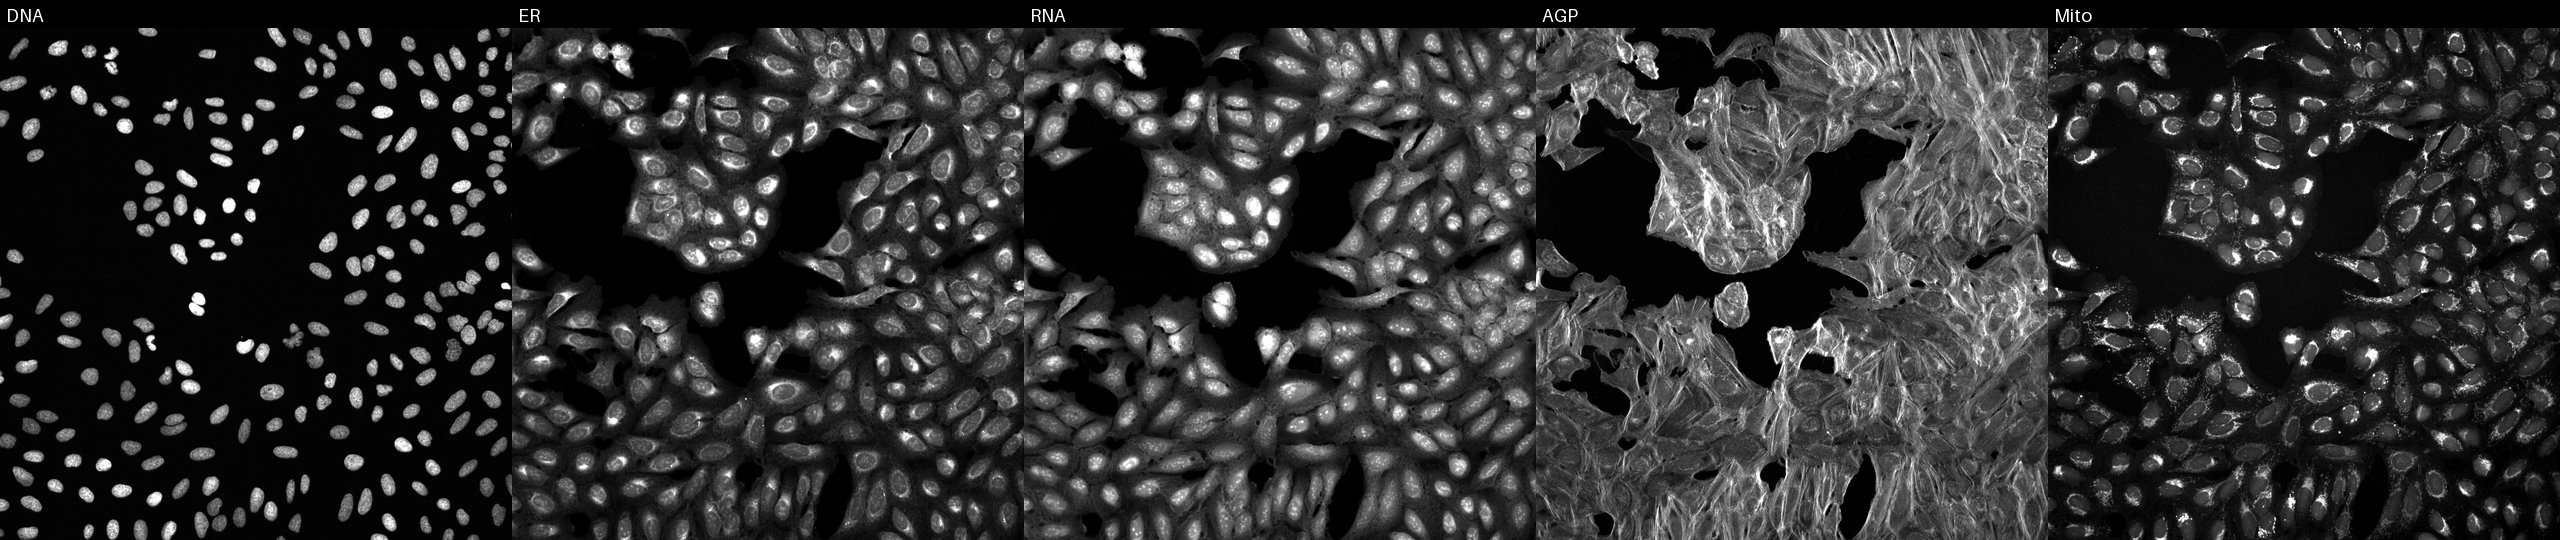
High-content fluorescence microscopy (Cell Painting). Cell line: U2OS. Perturbation: perturbed with a small-molecule compound (InChIKey DSLRVRBSNLHVBH-UHFFFAOYSA-N) (JUMP id JCP2022_017914). The five panels, left to right, show DNA, ER, RNA, AGP, and Mito. Source 6, plate 110000293081, well H03.